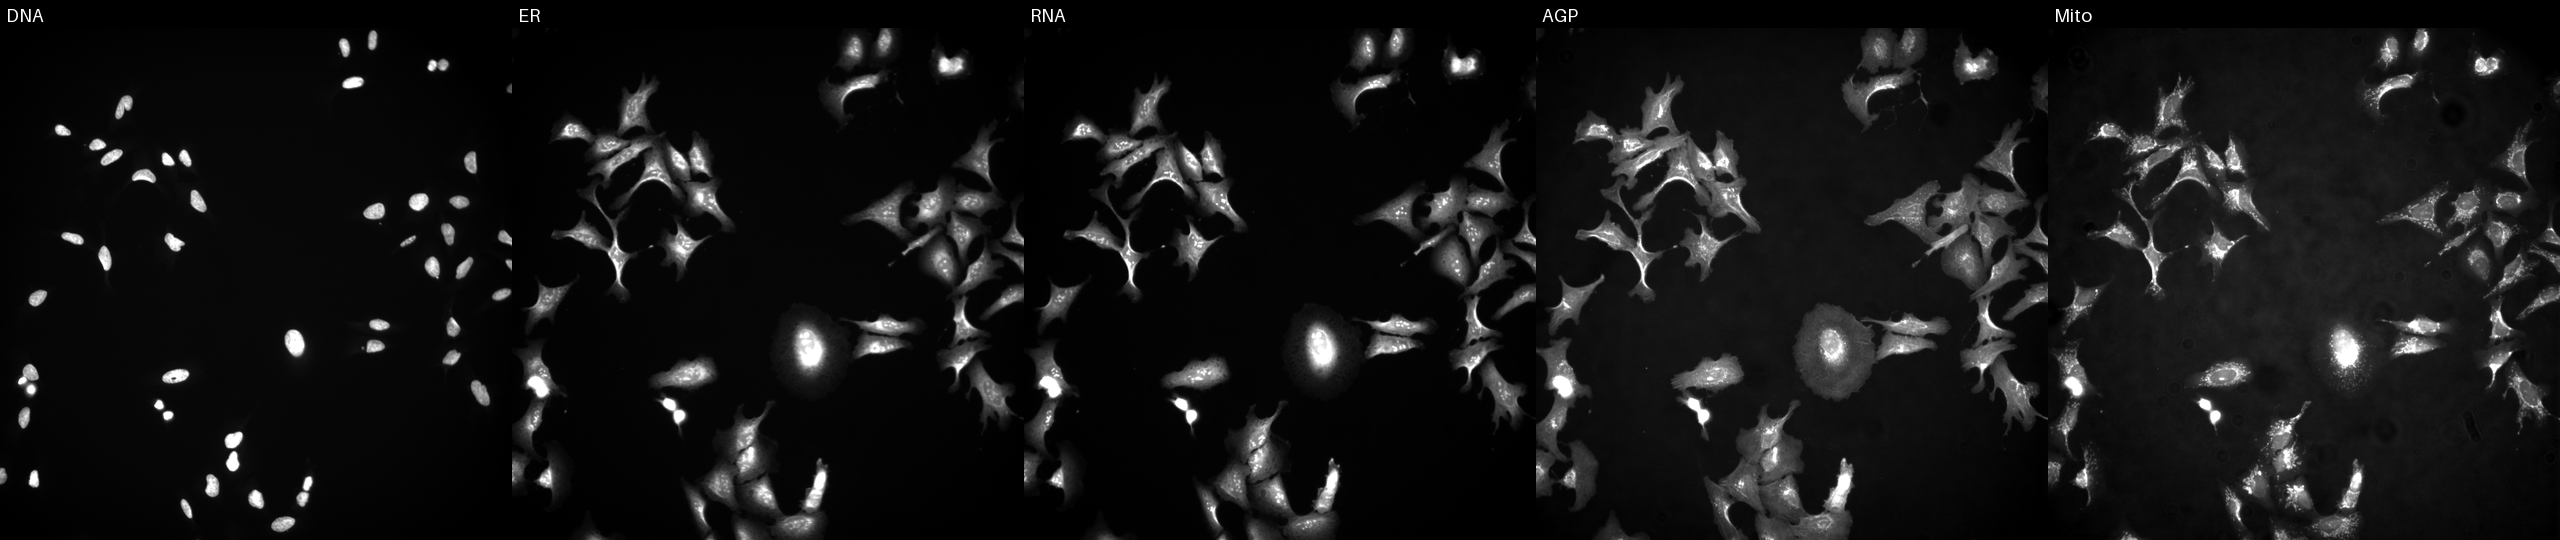
High-content fluorescence microscopy (Cell Painting). Cell line: U2OS. Perturbation: with TTC4 overexpressed (ORF). Panels show, left to right, DNA (nuclei); ER (endoplasmic reticulum); RNA (nucleoli and cytoplasmic RNA); AGP (actin cytoskeleton, Golgi, and plasma membrane); Mito (mitochondria).